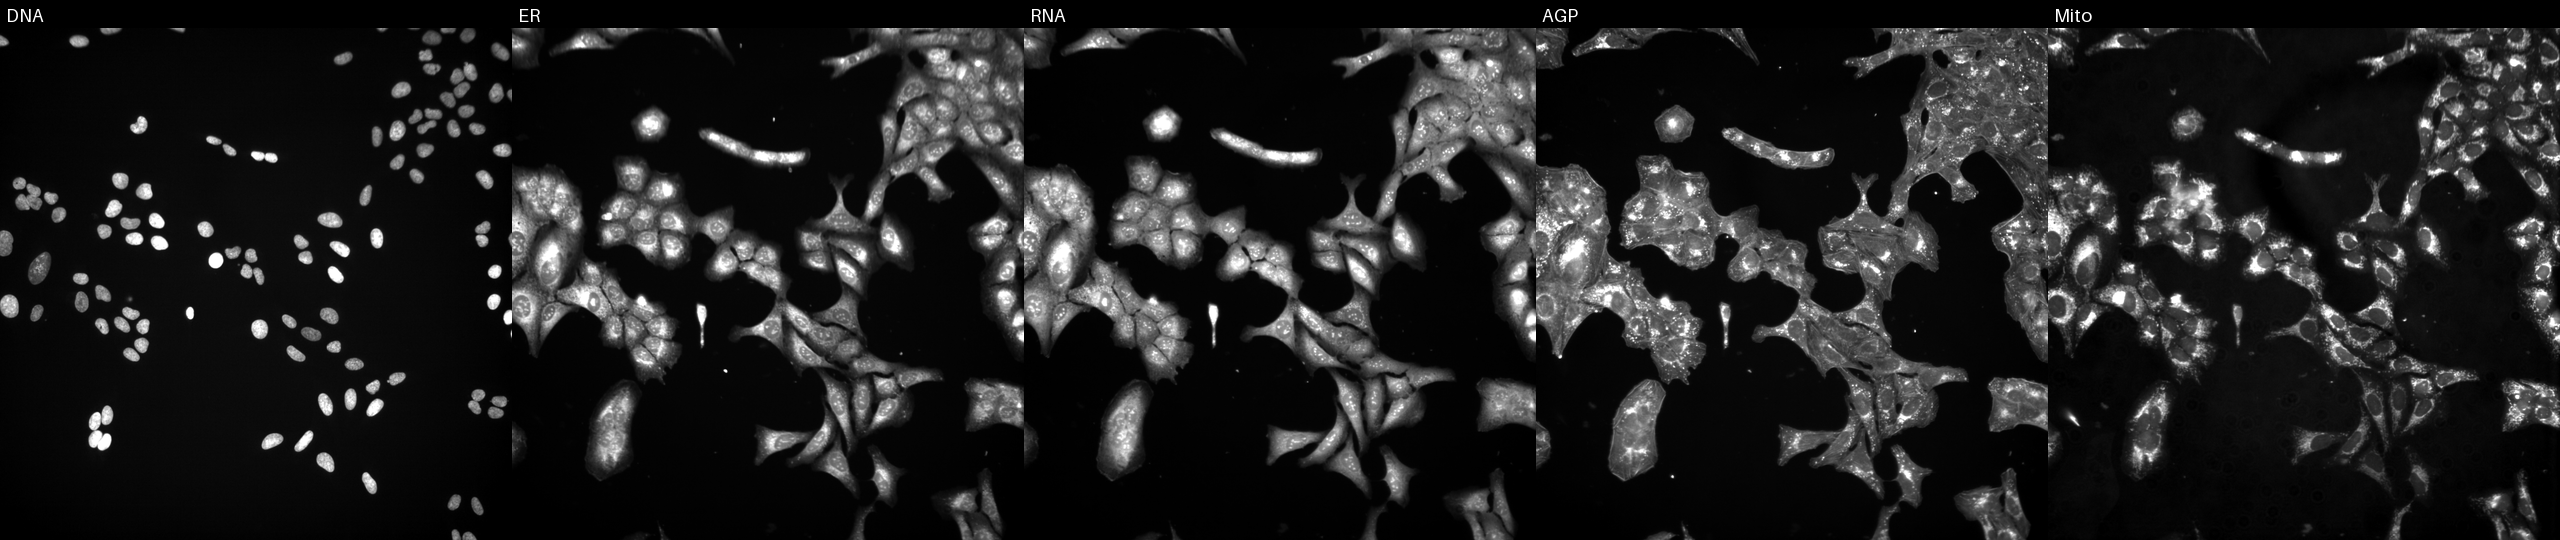
High-content fluorescence microscopy (Cell Painting). Cell line: U2OS. Perturbation: perturbed with a small-molecule compound (InChIKey CYYNMPPFEJPBJD-UHFFFAOYSA-N) (JUMP id JCP2022_014367). The five panels, left to right, show Hoechst 33342, concanavalin A, SYTO 14, phalloidin and WGA, MitoTracker.